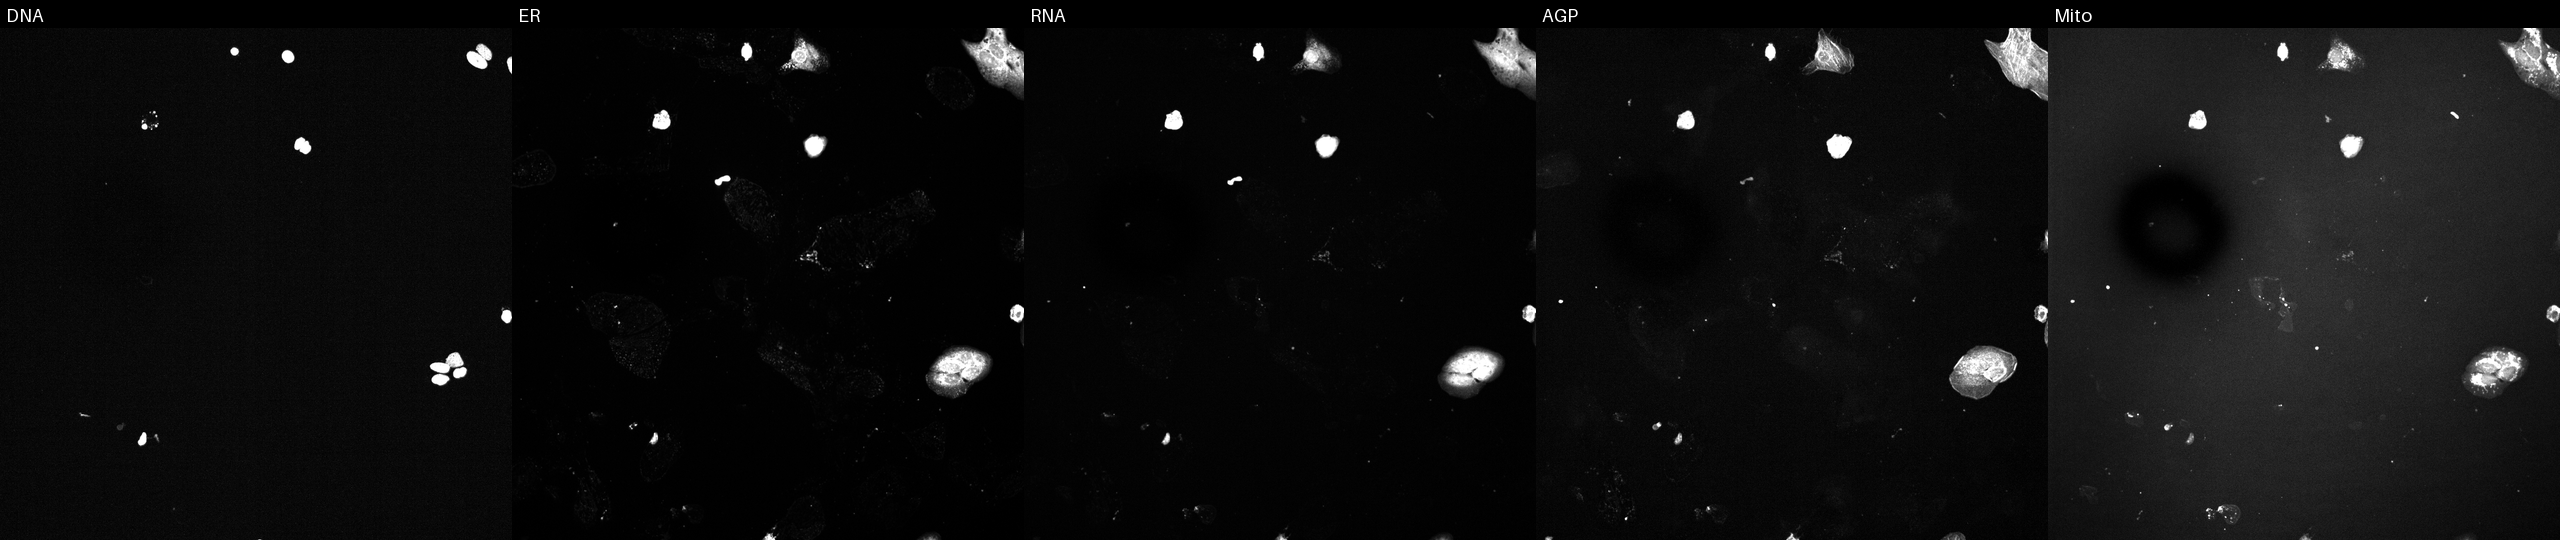
Five-channel Cell Painting image of U2OS cells perturbed with a small-molecule compound (InChIKey RVAQIUULWULRNW-UHFFFAOYSA-N). From left to right: Hoechst 33342, concanavalin A, SYTO 14, phalloidin and WGA, MitoTracker.